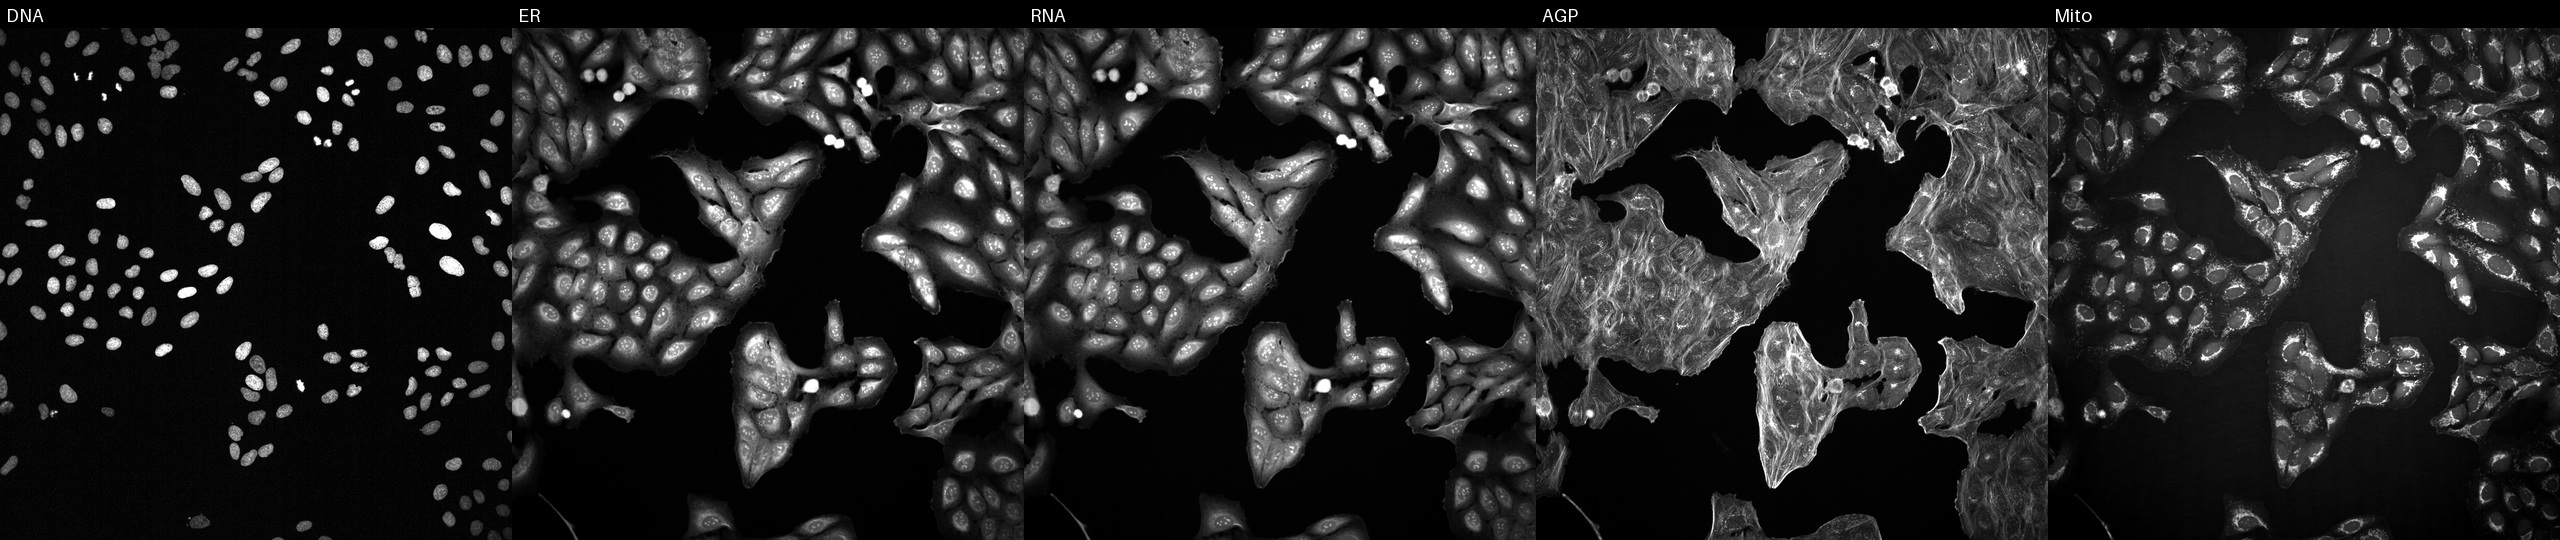
Five-channel Cell Painting image of U2OS cells perturbed with a small-molecule compound (InChIKey SBDNJUWAMKYJOX-UHFFFAOYSA-N). Channels (left→right): DNA (nuclei); ER (endoplasmic reticulum); RNA (nucleoli and cytoplasmic RNA); AGP (actin cytoskeleton, Golgi, and plasma membrane); Mito (mitochondria).